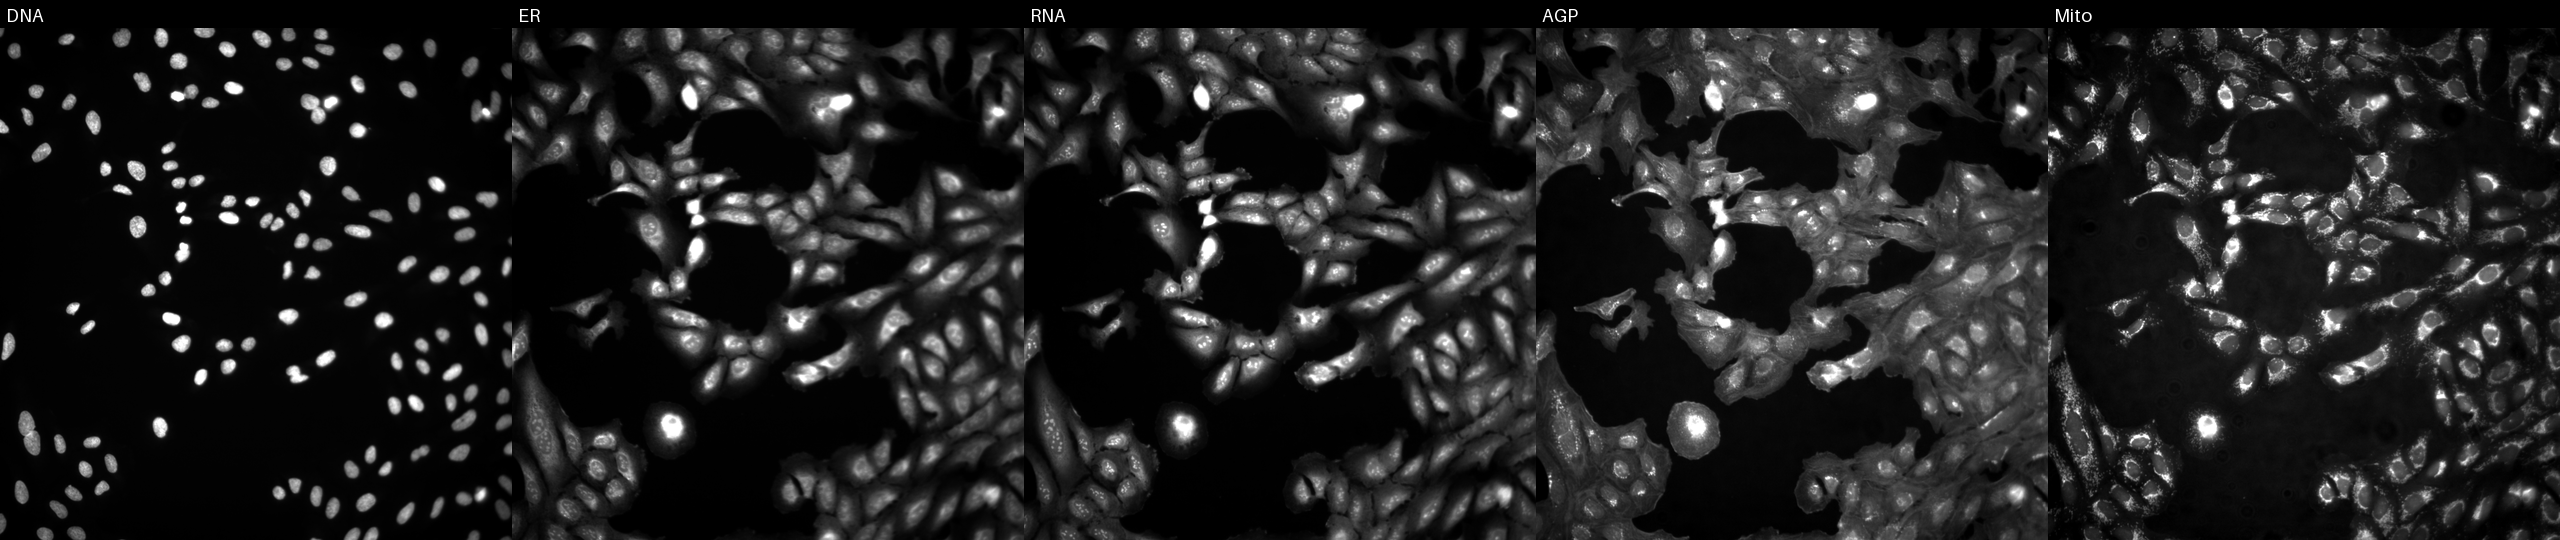
Five-channel Cell Painting image of U2OS cells untreated (empty-well control). Panels show, left to right, Hoechst 33342, concanavalin A, SYTO 14, phalloidin and WGA, MitoTracker.